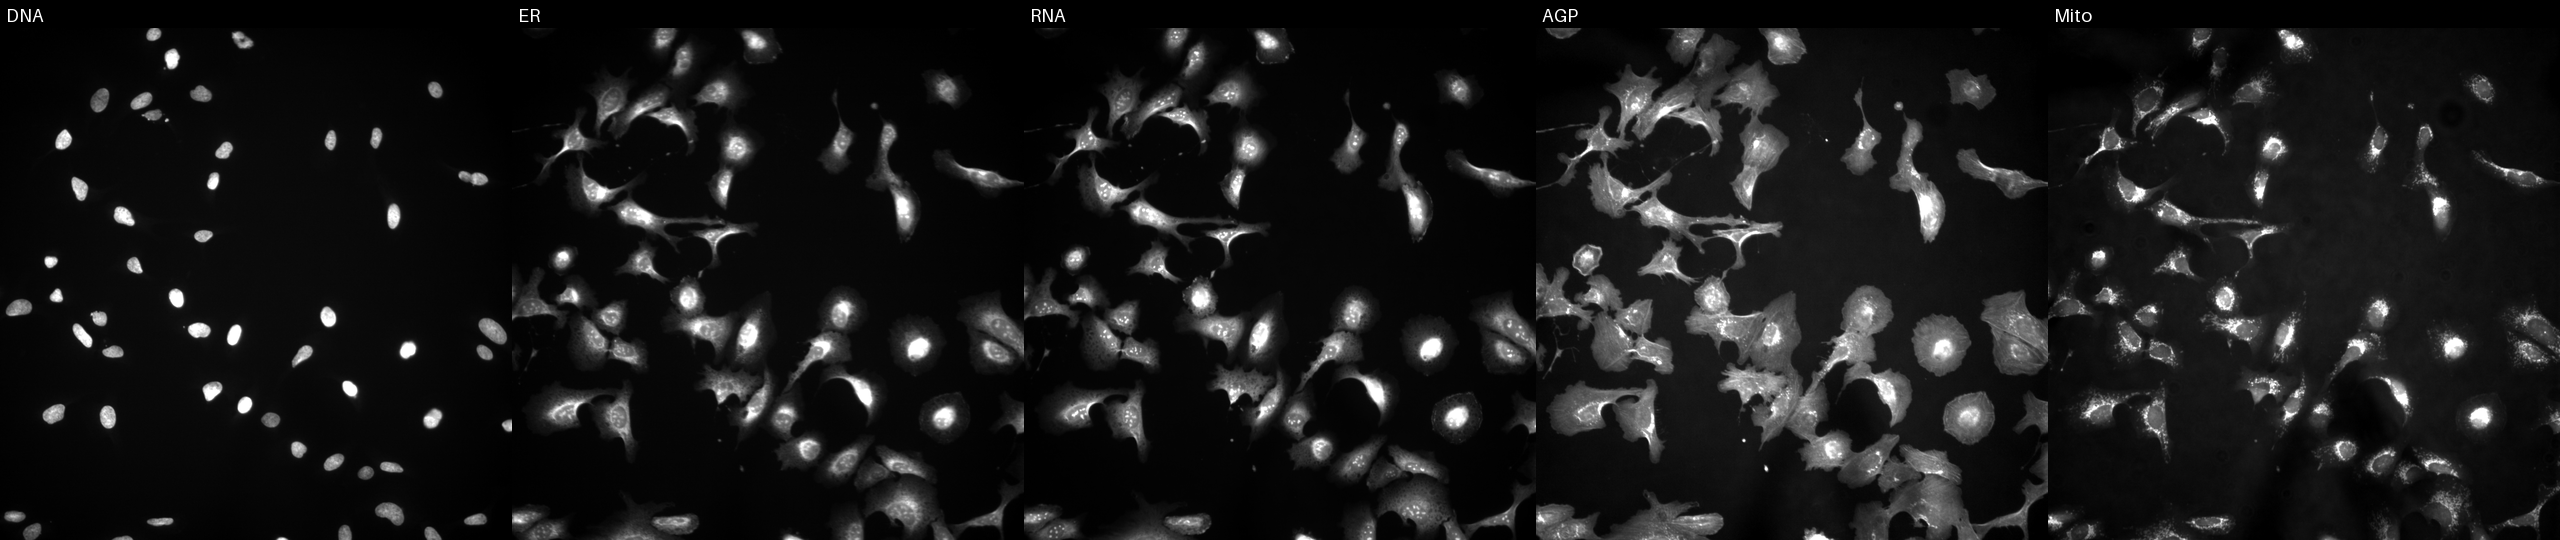
This image strip shows the five Cell Painting channels for a single field of U2OS cells exposed to the positive-control compound TC-S-7004 (JUMP id JCP2022_012818). Panels show, left to right, DNA, ER, RNA, AGP, and Mito.